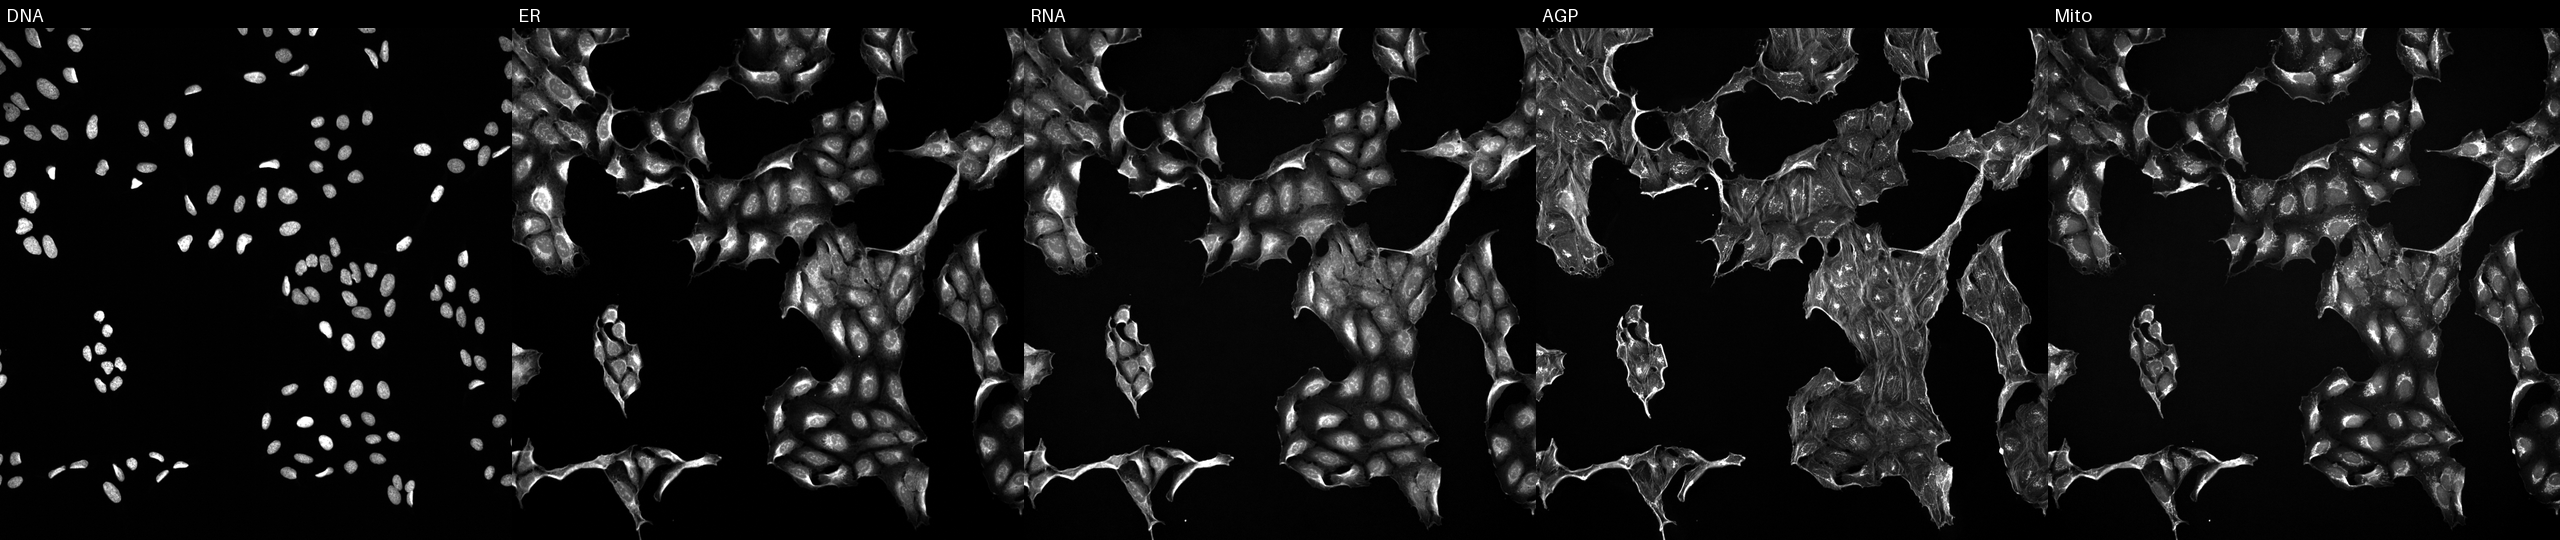
High-content fluorescence microscopy (Cell Painting). Cell line: U2OS. Perturbation: exposed to a small-molecule compound (InChIKey JYLNVJYYQQXNEK-UHFFFAOYSA-N). Channels (left→right): DNA, ER, RNA, AGP, and Mito. Source 5, plate ACPJUM012, well I03.